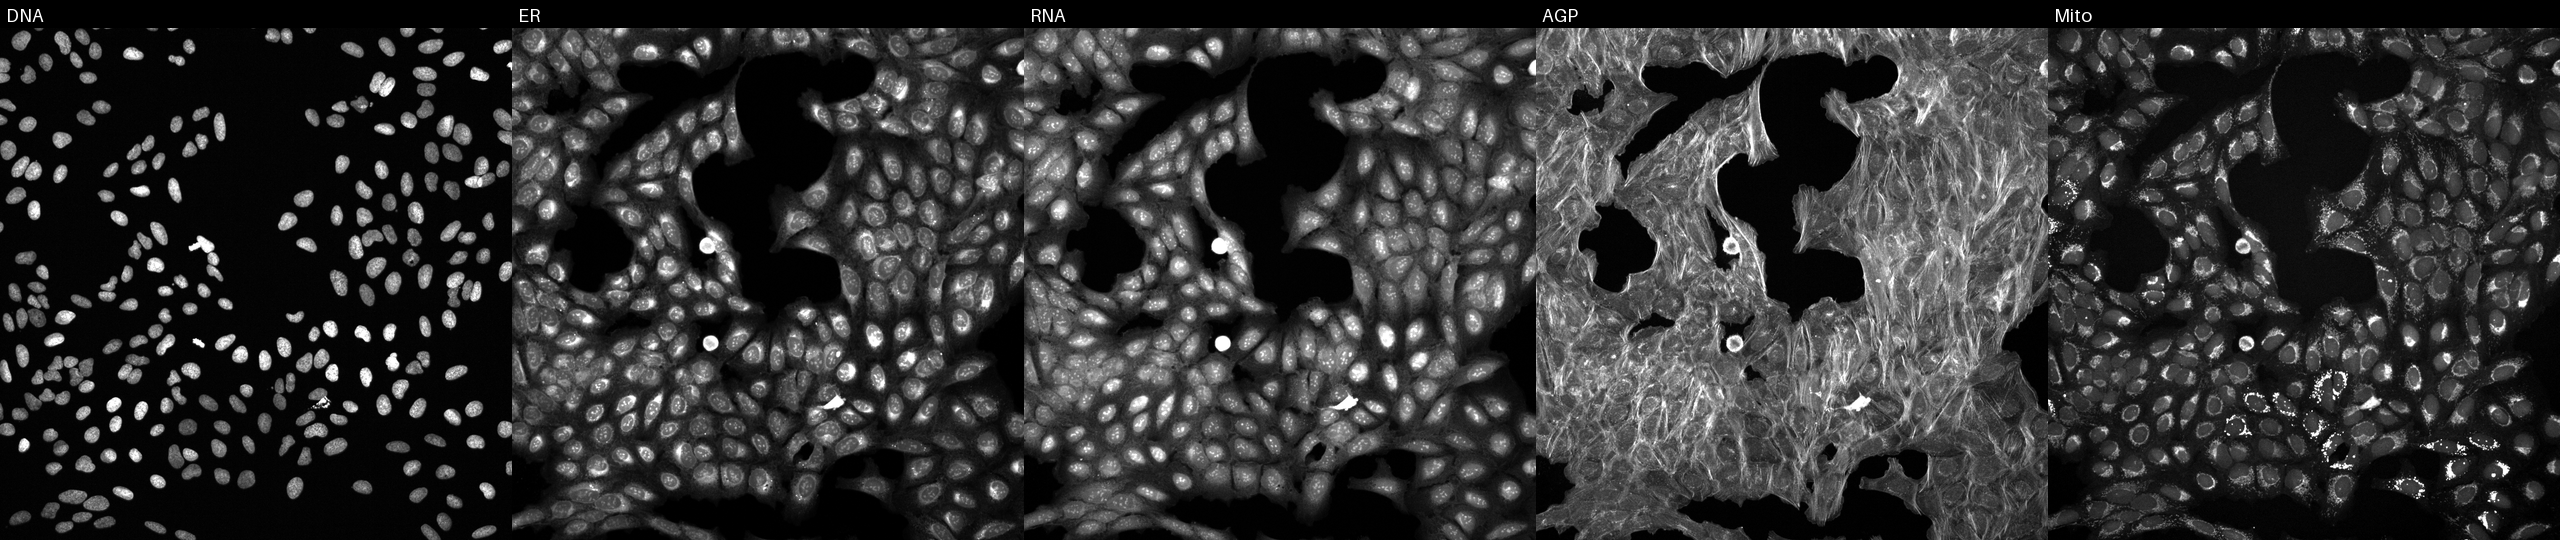
This image strip shows the five Cell Painting channels for a single field of U2OS cells perturbed with a small-molecule compound (InChIKey XVXLFBNPNODFAZ-UHFFFAOYSA-N) [SMILES: CCSc1nnc(-c2ccc(C)c(S(=O)(=O)N3CCN(C)CC3)c2)c2ccccc12] (JUMP id JCP2022_106376). From left to right: DNA (nuclei); ER (endoplasmic reticulum); RNA (nucleoli and cytoplasmic RNA); AGP (actin cytoskeleton, Golgi, and plasma membrane); Mito (mitochondria).